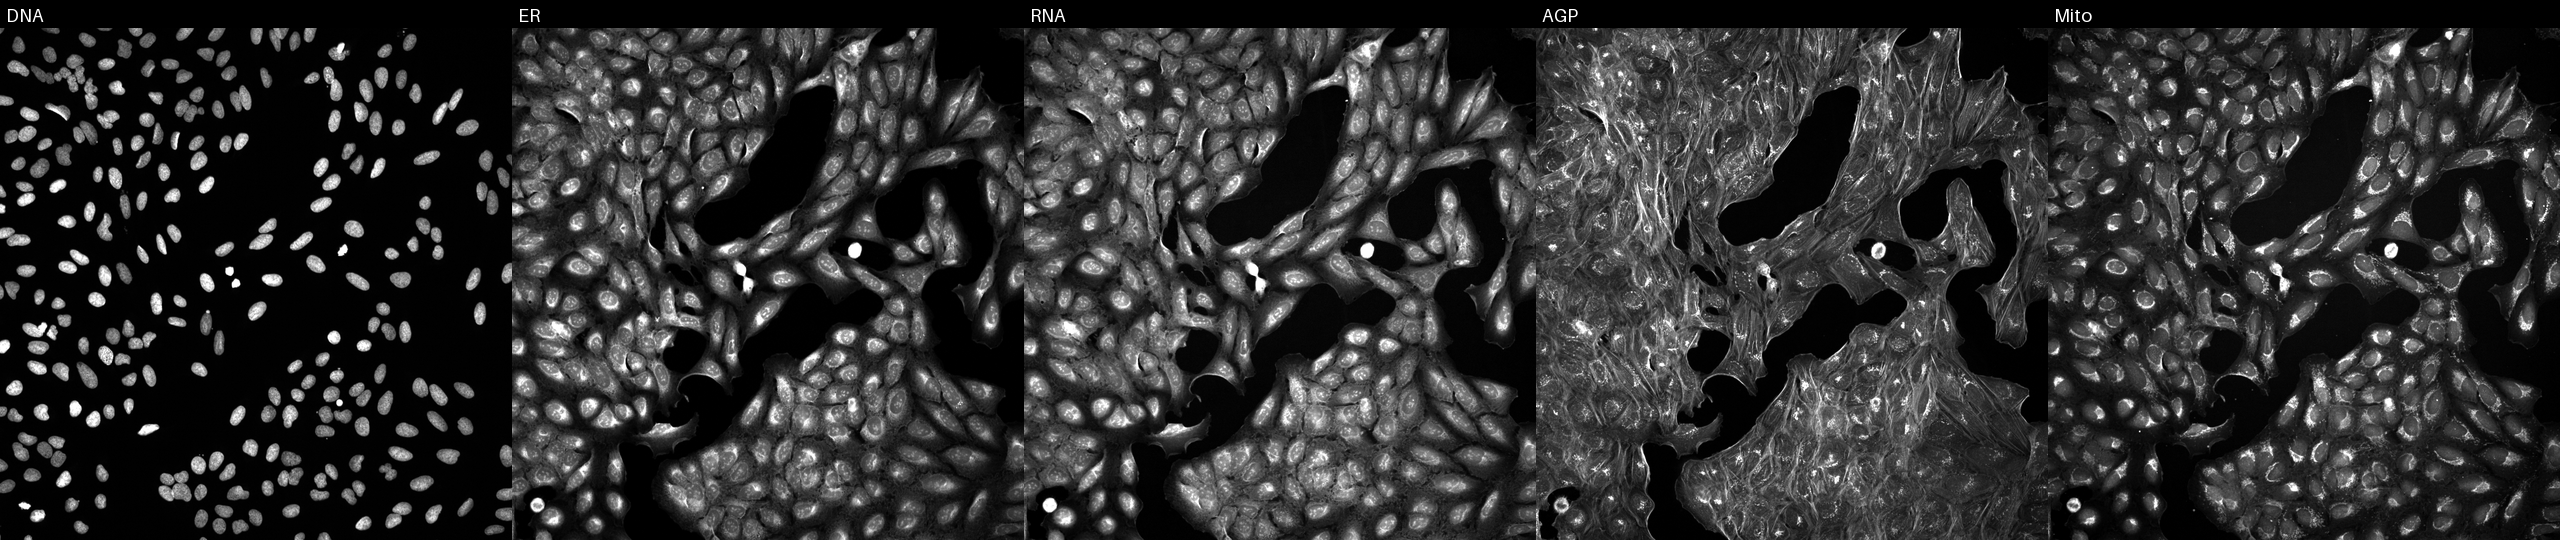
U2OS cells, Cell Painting assay, exposed to DMSO alone as a negative control (JUMP id JCP2022_033924). The five panels, left to right, show DNA (nuclei); ER (endoplasmic reticulum); RNA (nucleoli and cytoplasmic RNA); AGP (actin cytoskeleton, Golgi, and plasma membrane); Mito (mitochondria). Each panel is percentile-stretched 16-bit fluorescence.